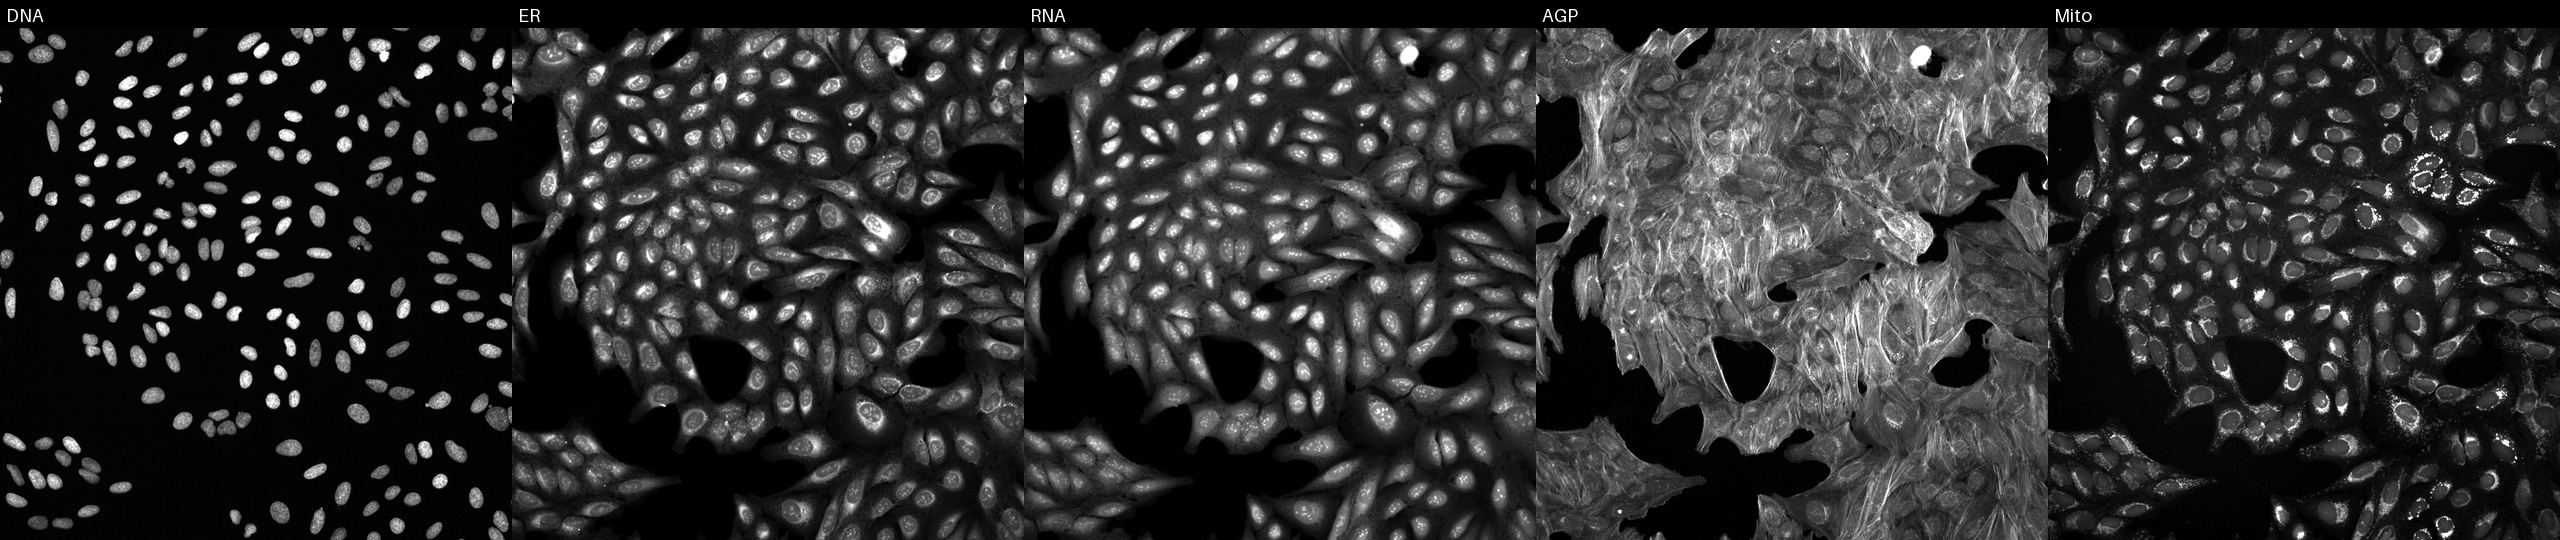
JUMP Cell Painting — COMPOUND plate. U2OS cells exposed to a small-molecule compound (InChIKey OYYUKQMZUAOKRJ-UHFFFAOYSA-N). The five panels, left to right, show Hoechst 33342, concanavalin A, SYTO 14, phalloidin and WGA, MitoTracker.